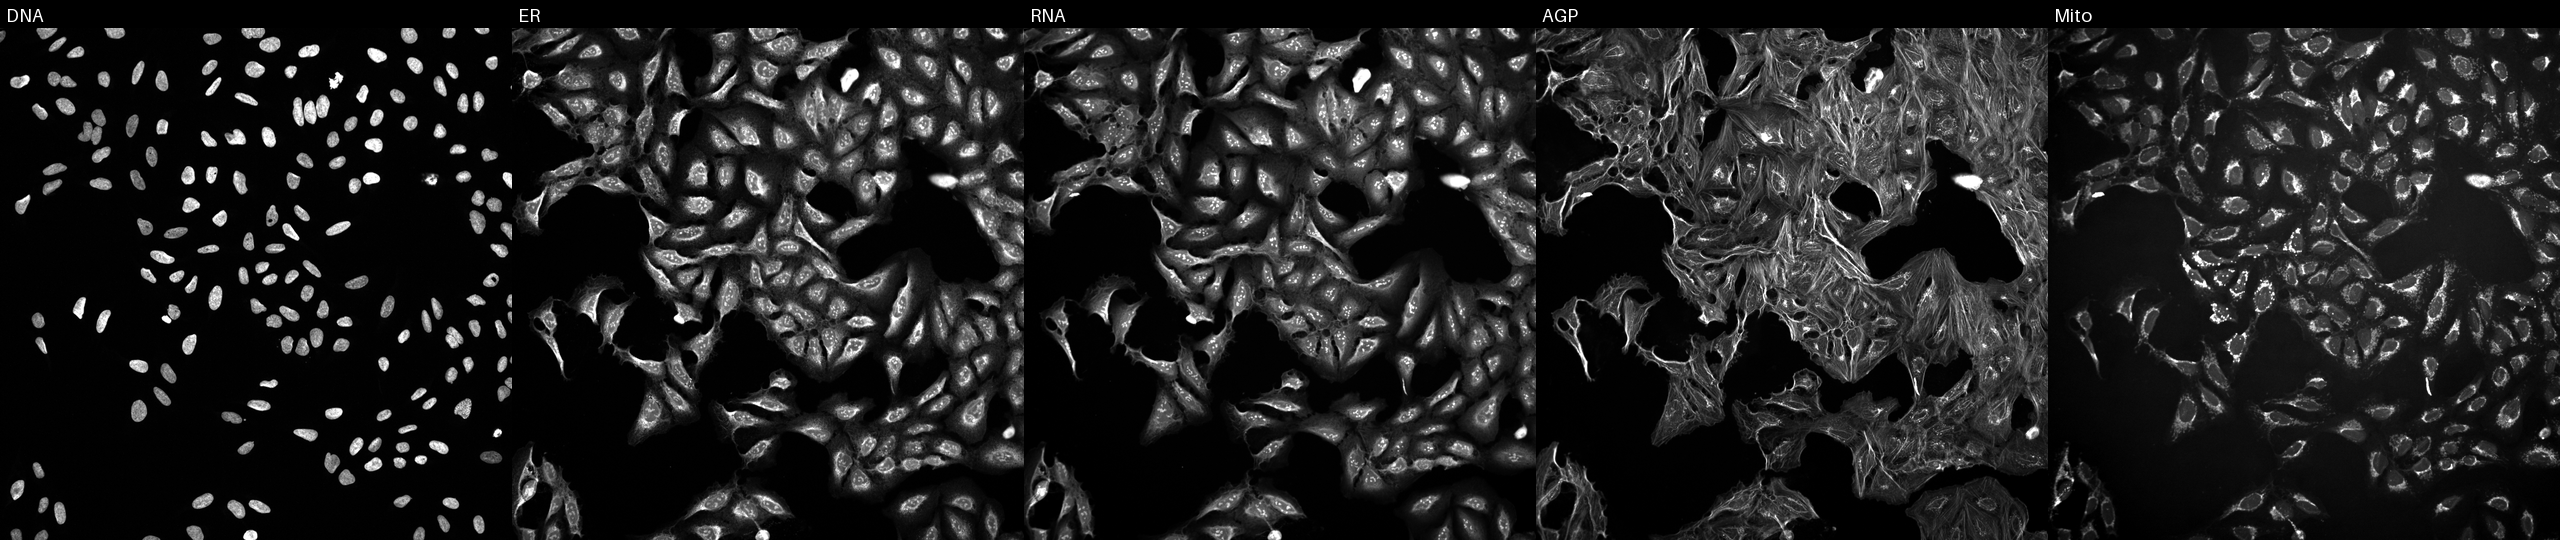
Five-channel Cell Painting image of U2OS cells perturbed with a small-molecule compound (InChIKey XXYGTCZJJLTAGH-UHFFFAOYSA-N) (JUMP id JCP2022_106781). Channels (left→right): Hoechst 33342, concanavalin A, SYTO 14, phalloidin and WGA, MitoTracker.